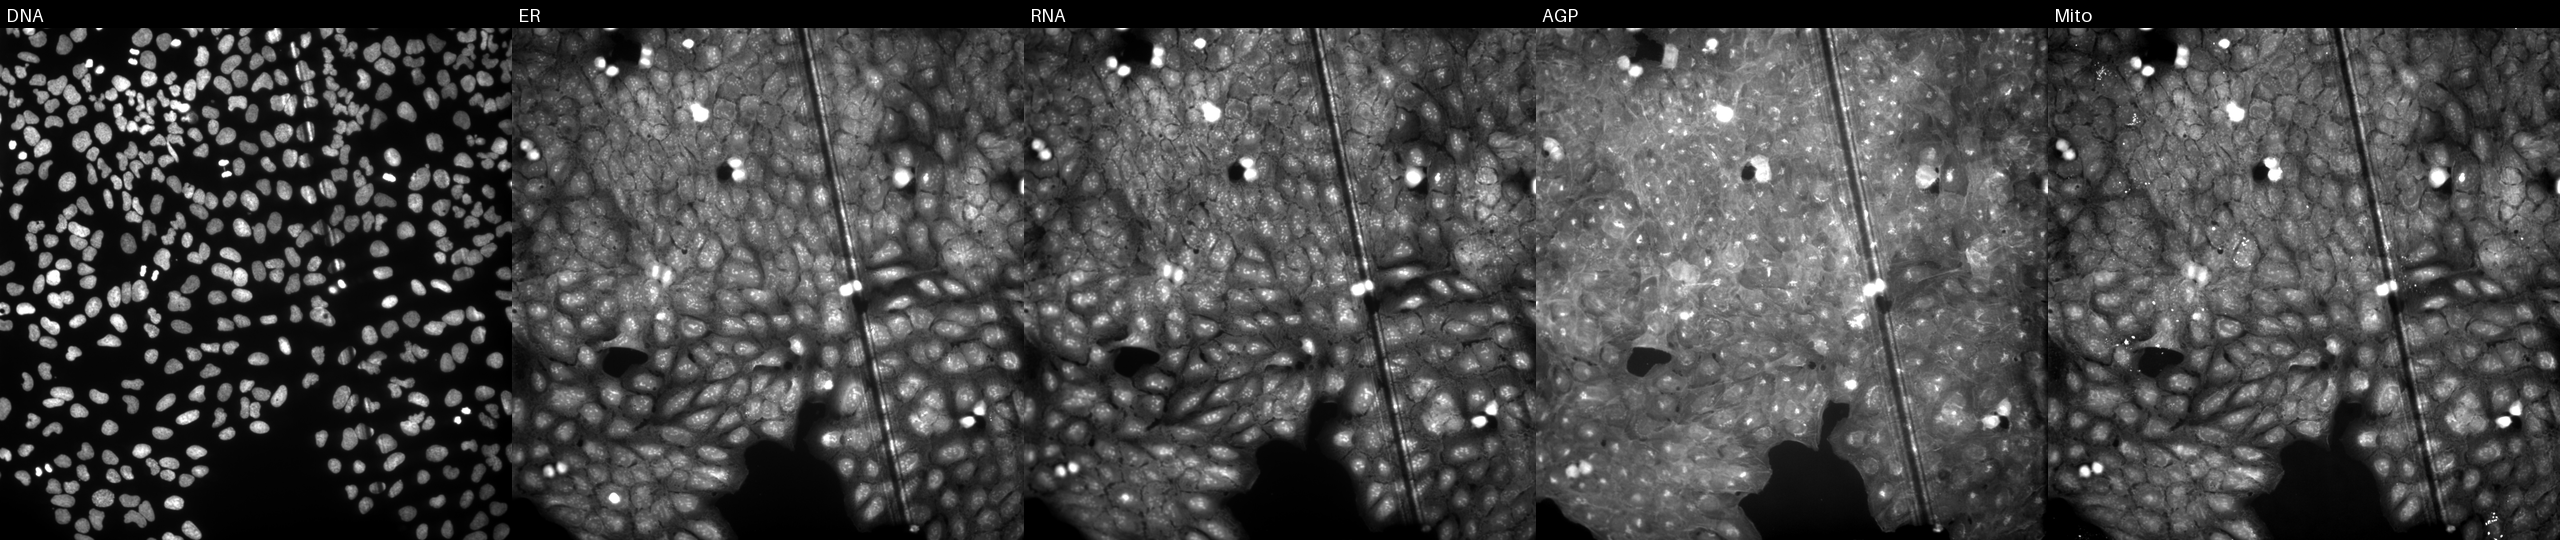
This image strip shows the five Cell Painting channels for a single field of U2OS cells exposed to DMSO alone as a negative control. Panels show, left to right, DNA (nuclei); ER (endoplasmic reticulum); RNA (nucleoli and cytoplasmic RNA); AGP (actin cytoskeleton, Golgi, and plasma membrane); Mito (mitochondria).